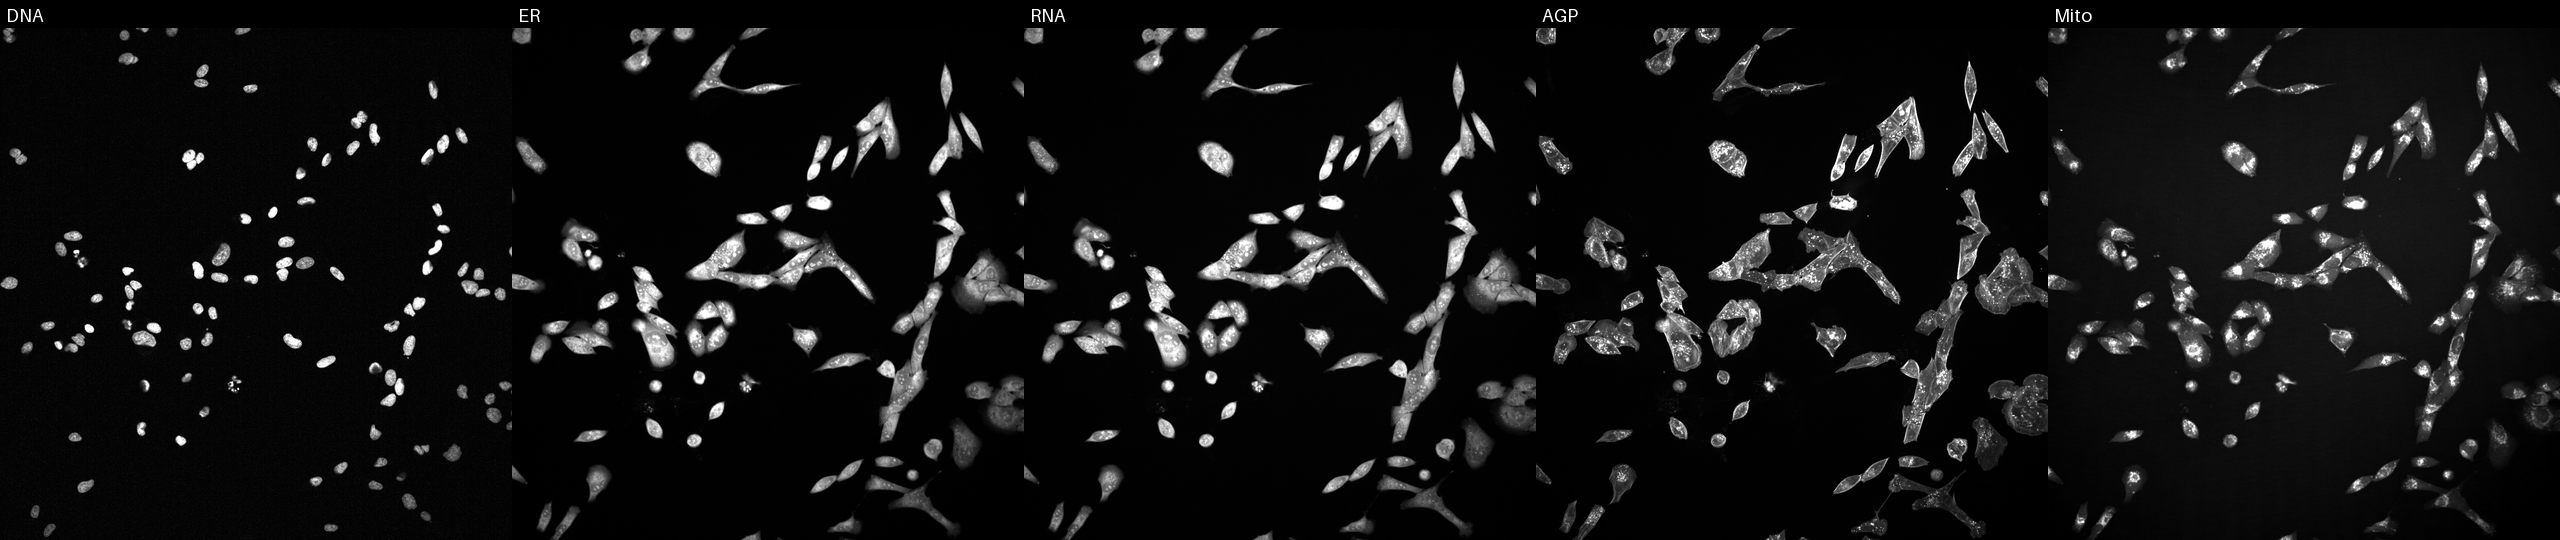
U2OS cells, Cell Painting assay, exposed to a small-molecule compound (InChIKey KJNNWYBAOPXVJY-UHFFFAOYSA-N). Channels (left→right): Hoechst 33342, concanavalin A, SYTO 14, phalloidin and WGA, MitoTracker. Each panel is percentile-stretched 16-bit fluorescence. Source 2, plate 1053600674, well E20.